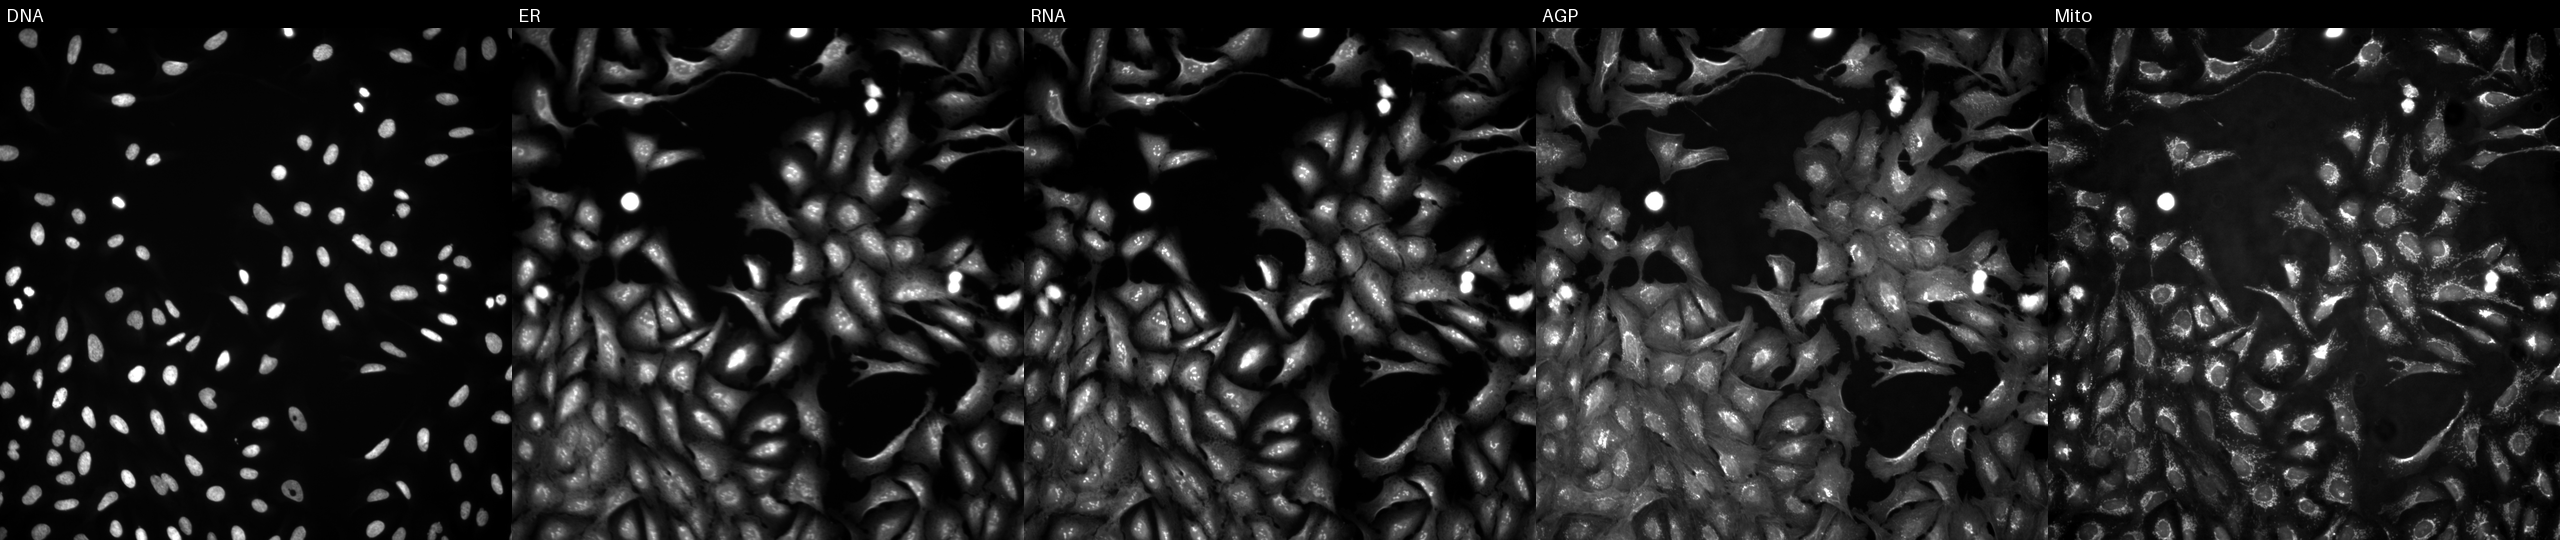
U2OS cells, Cell Painting assay, expressing BFP (ORF negative control) (JUMP id JCP2022_915128). Channels (left→right): Hoechst 33342, concanavalin A, SYTO 14, phalloidin and WGA, MitoTracker. Each panel is percentile-stretched 16-bit fluorescence. Source 4, plate BR00124787, well J01.